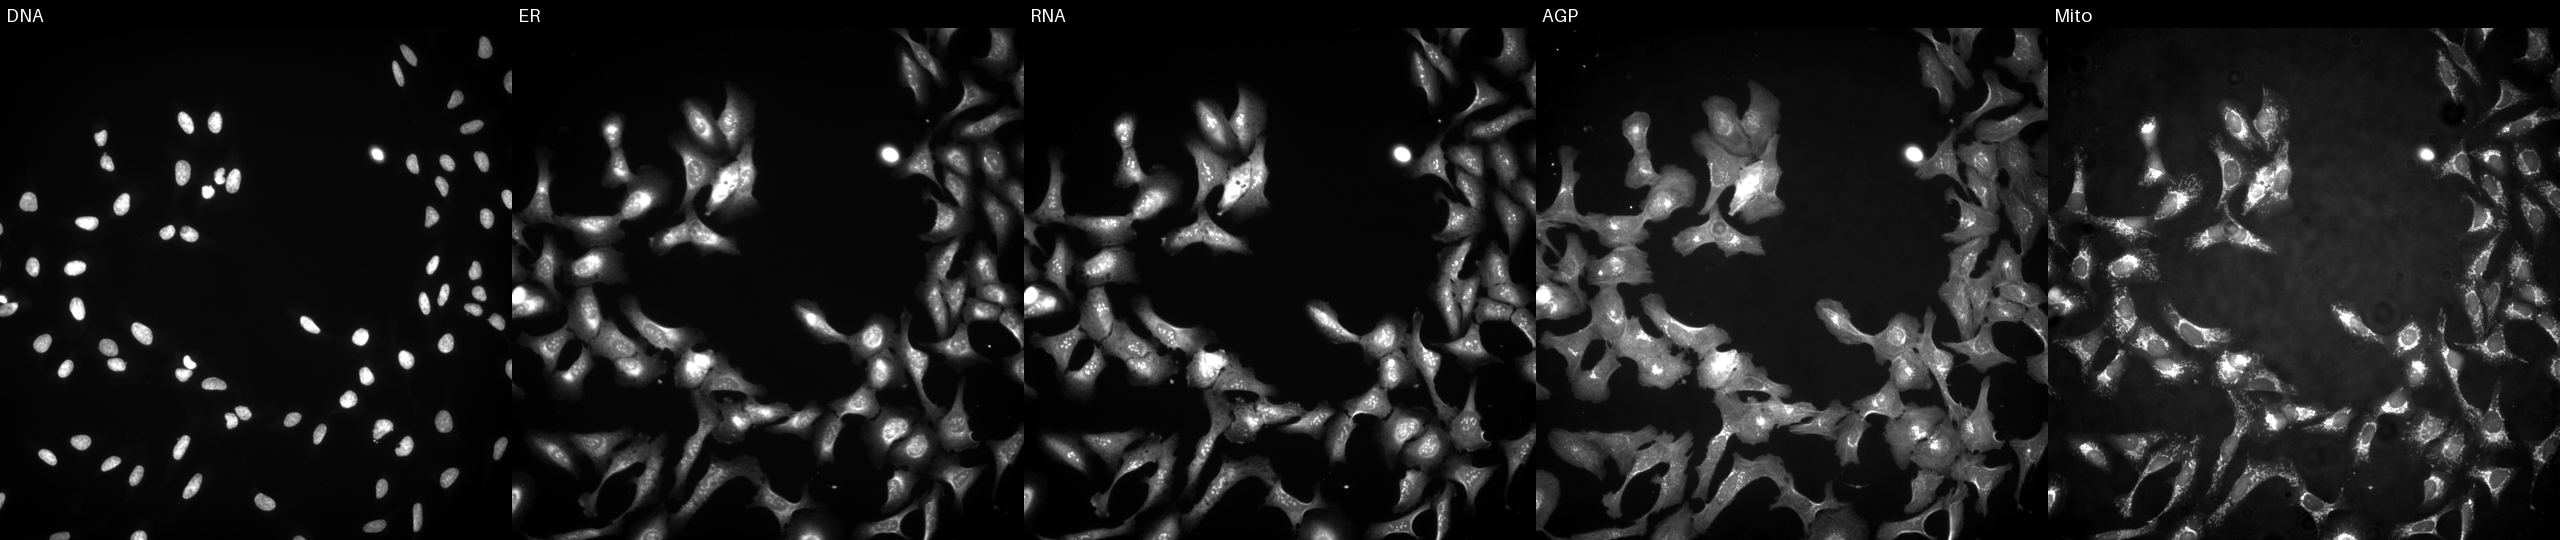
This image strip shows the five Cell Painting channels for a single field of U2OS cells overexpressing ZBTB47 via ORF transduction (JUMP id JCP2022_912108). The five panels, left to right, show DNA, ER, RNA, AGP, and Mito. Source 4, plate BR00123509, well K09.